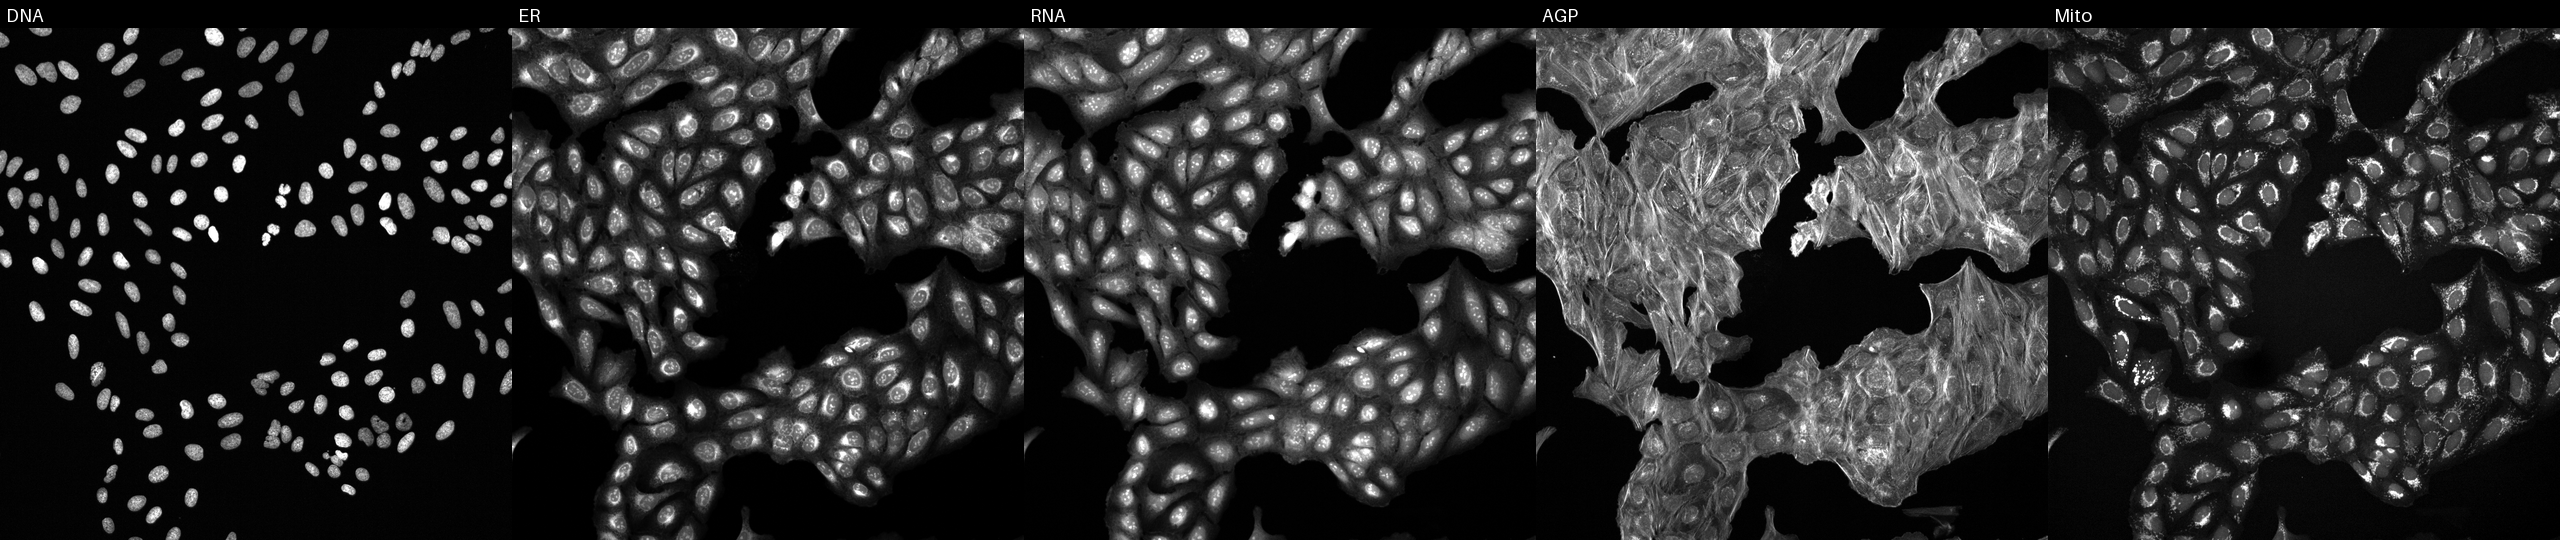
U2OS cells, Cell Painting assay, perturbed with a small-molecule compound. The five panels, left to right, show DNA, ER, RNA, AGP, and Mito. Each panel is percentile-stretched 16-bit fluorescence. Source 6, plate 110000293081, well A01.